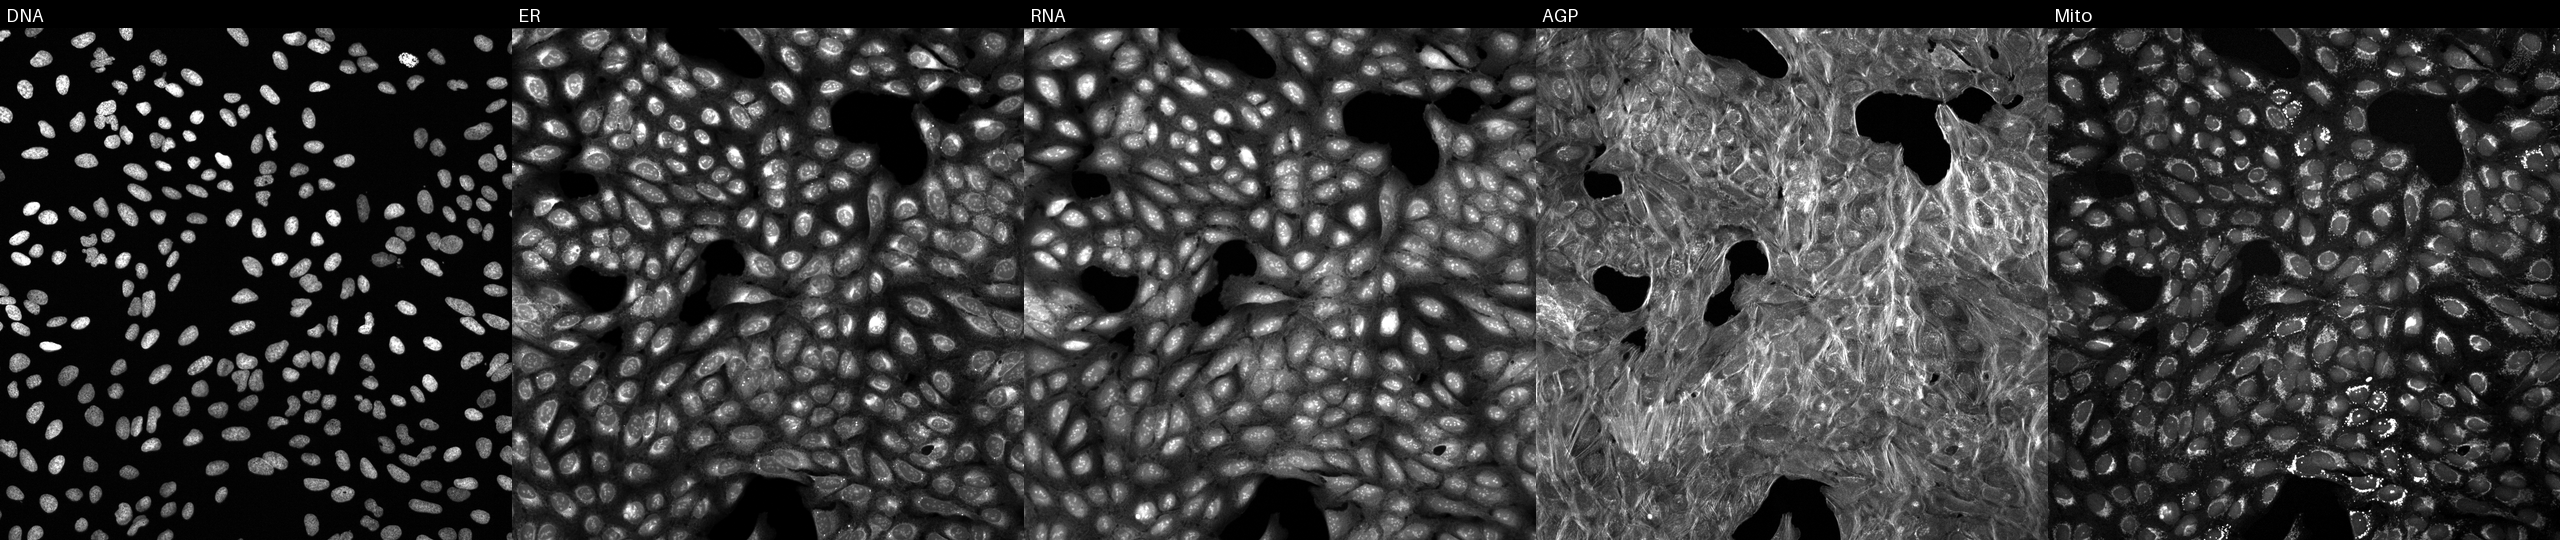
JUMP Cell Painting — COMPOUND plate. U2OS cells perturbed with a small-molecule compound [SMILES: COc1ccc(Cn2c(CCC(=O)Nc3cc(C)ccc3C)nc3cccnc32)cc1]. Channels (left→right): Hoechst 33342, concanavalin A, SYTO 14, phalloidin and WGA, MitoTracker.